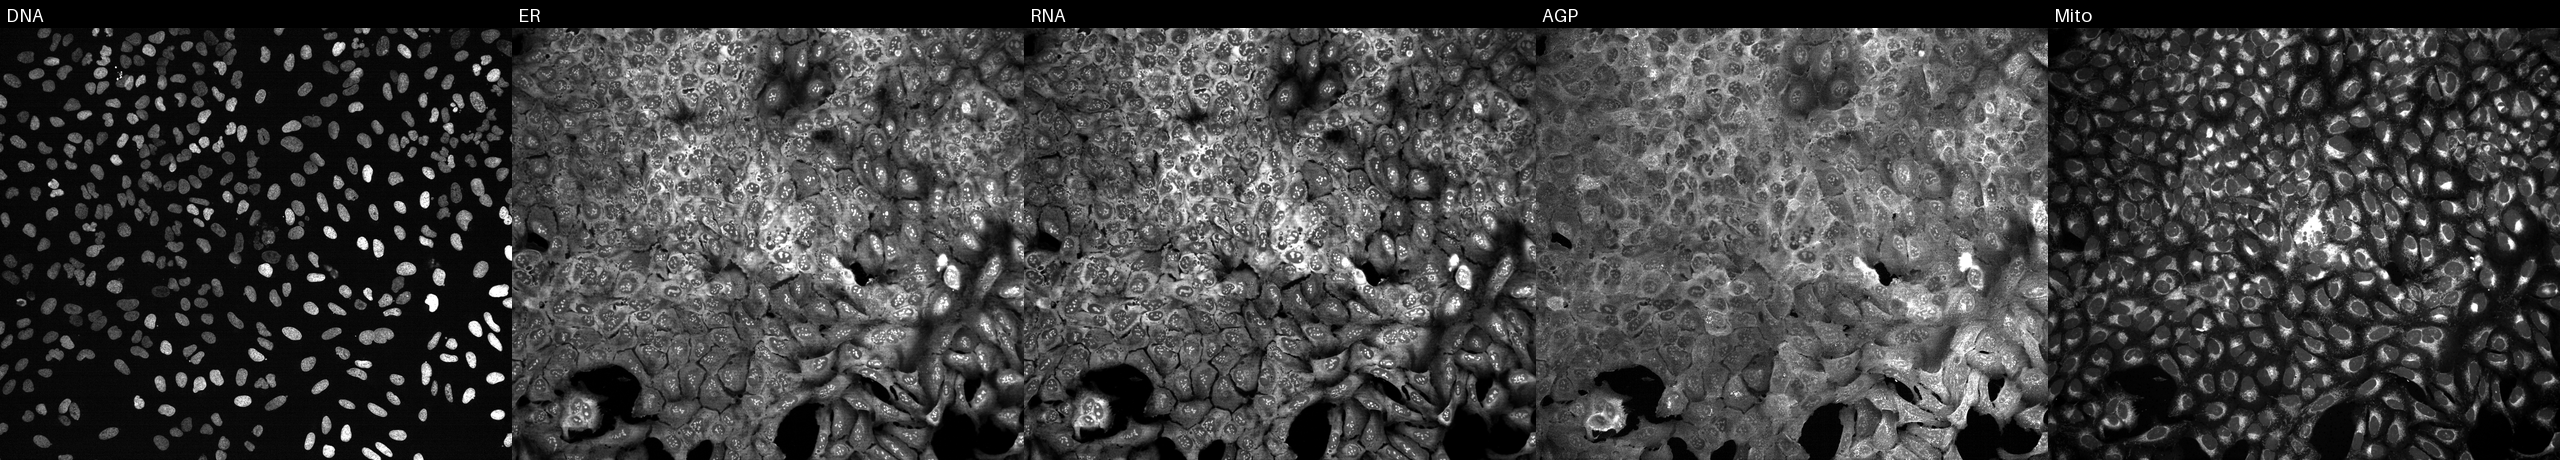
JUMP Cell Painting — CRISPR plate. U2OS cells CRISPR-edited to disrupt GLS2 (JUMP id JCP2022_802737). Channels (left→right): DNA, ER, RNA, AGP, and Mito. Source 13, plate CP-CC9-R3-02, well H03.